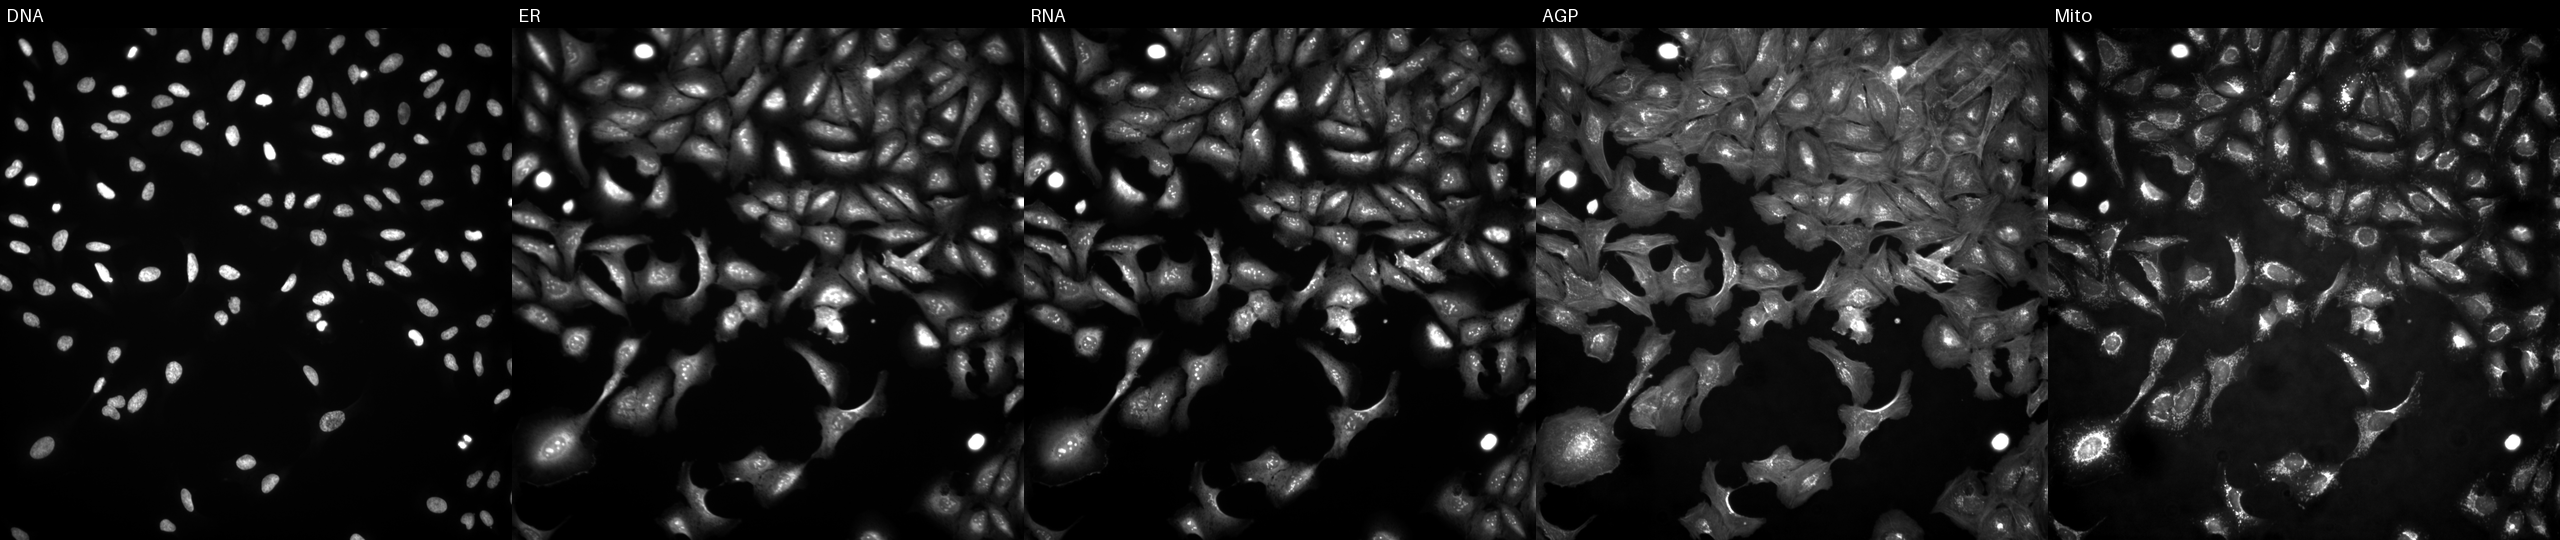
JUMP Cell Painting — ORF plate. U2OS cells transduced with an ORF construct for CRCT1. Panels show, left to right, DNA (nuclei); ER (endoplasmic reticulum); RNA (nucleoli and cytoplasmic RNA); AGP (actin cytoskeleton, Golgi, and plasma membrane); Mito (mitochondria). Source 4, plate BR00124784, well F05.